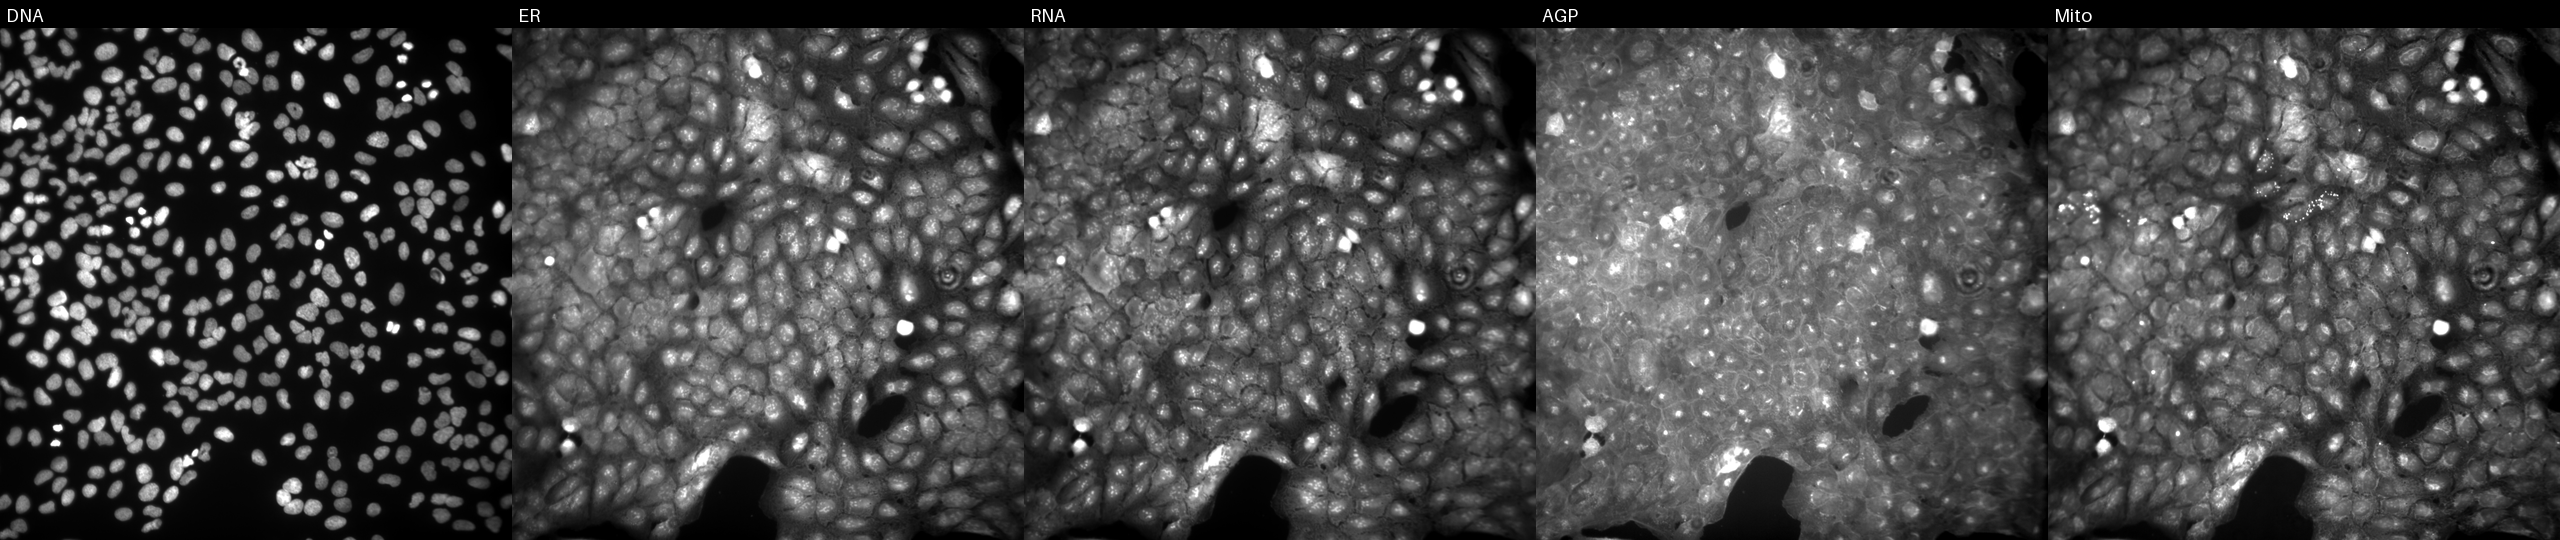
High-content fluorescence microscopy (Cell Painting). Cell line: U2OS. Perturbation: exposed to DMSO alone as a negative control. From left to right: Hoechst 33342, concanavalin A, SYTO 14, phalloidin and WGA, MitoTracker. Source 9, plate GR00003382, well R47.